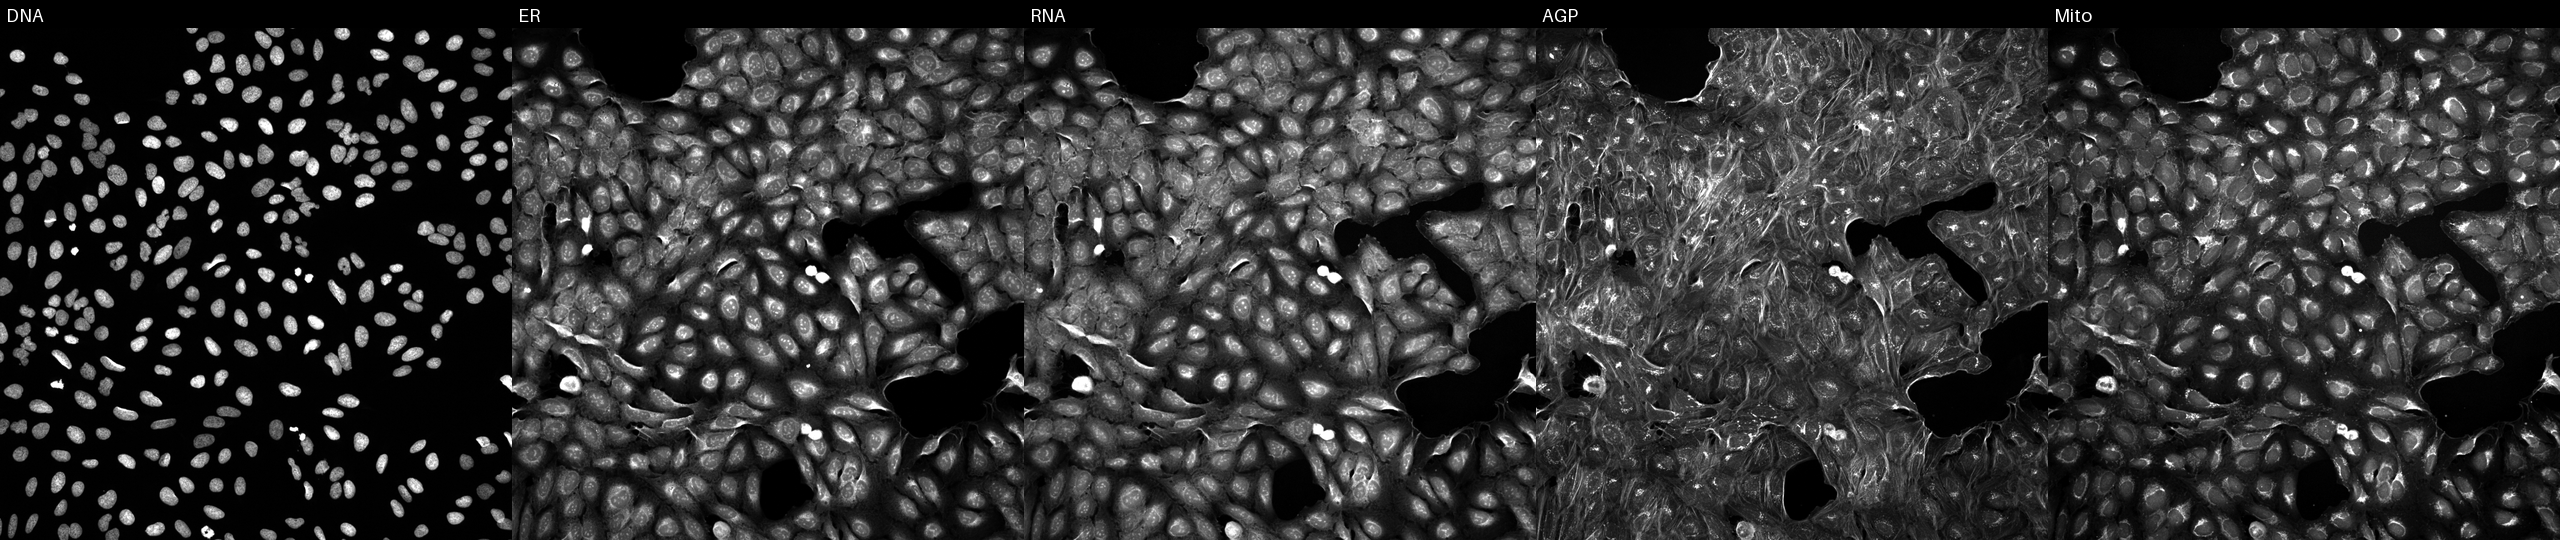
High-content fluorescence microscopy (Cell Painting). Cell line: U2OS. Perturbation: treated with a small-molecule compound (InChIKey NOIIUHRQUVNIDD-UHFFFAOYSA-N). Panels show, left to right, Hoechst 33342, concanavalin A, SYTO 14, phalloidin and WGA, MitoTracker.